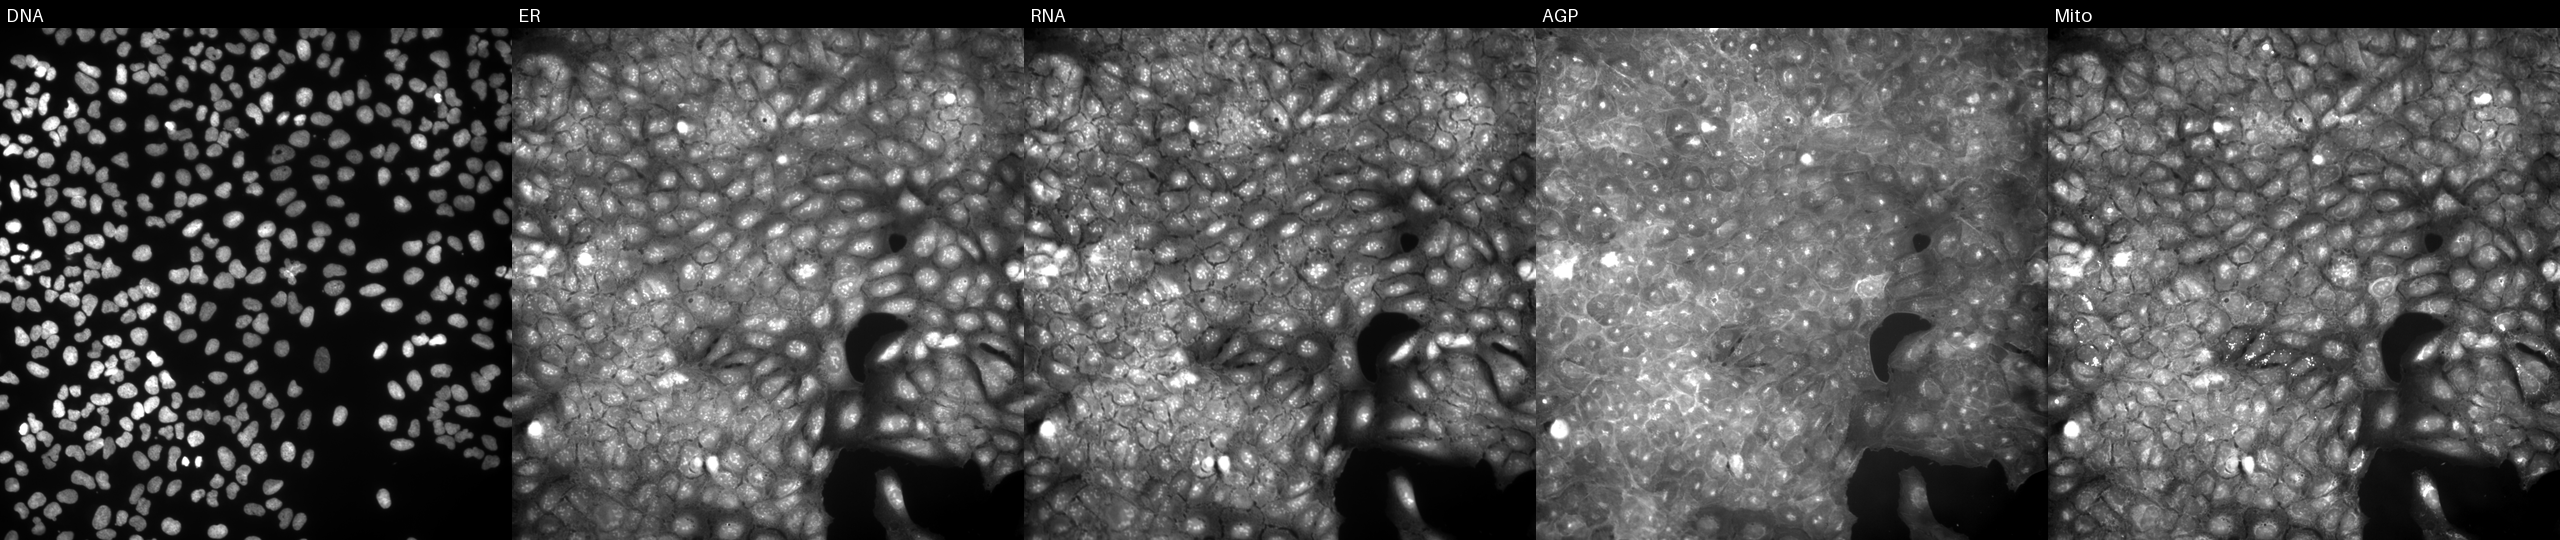
High-content fluorescence microscopy (Cell Painting). Cell line: U2OS. Perturbation: perturbed with a small-molecule compound (JUMP id JCP2022_060236). From left to right: Hoechst 33342, concanavalin A, SYTO 14, phalloidin and WGA, MitoTracker.